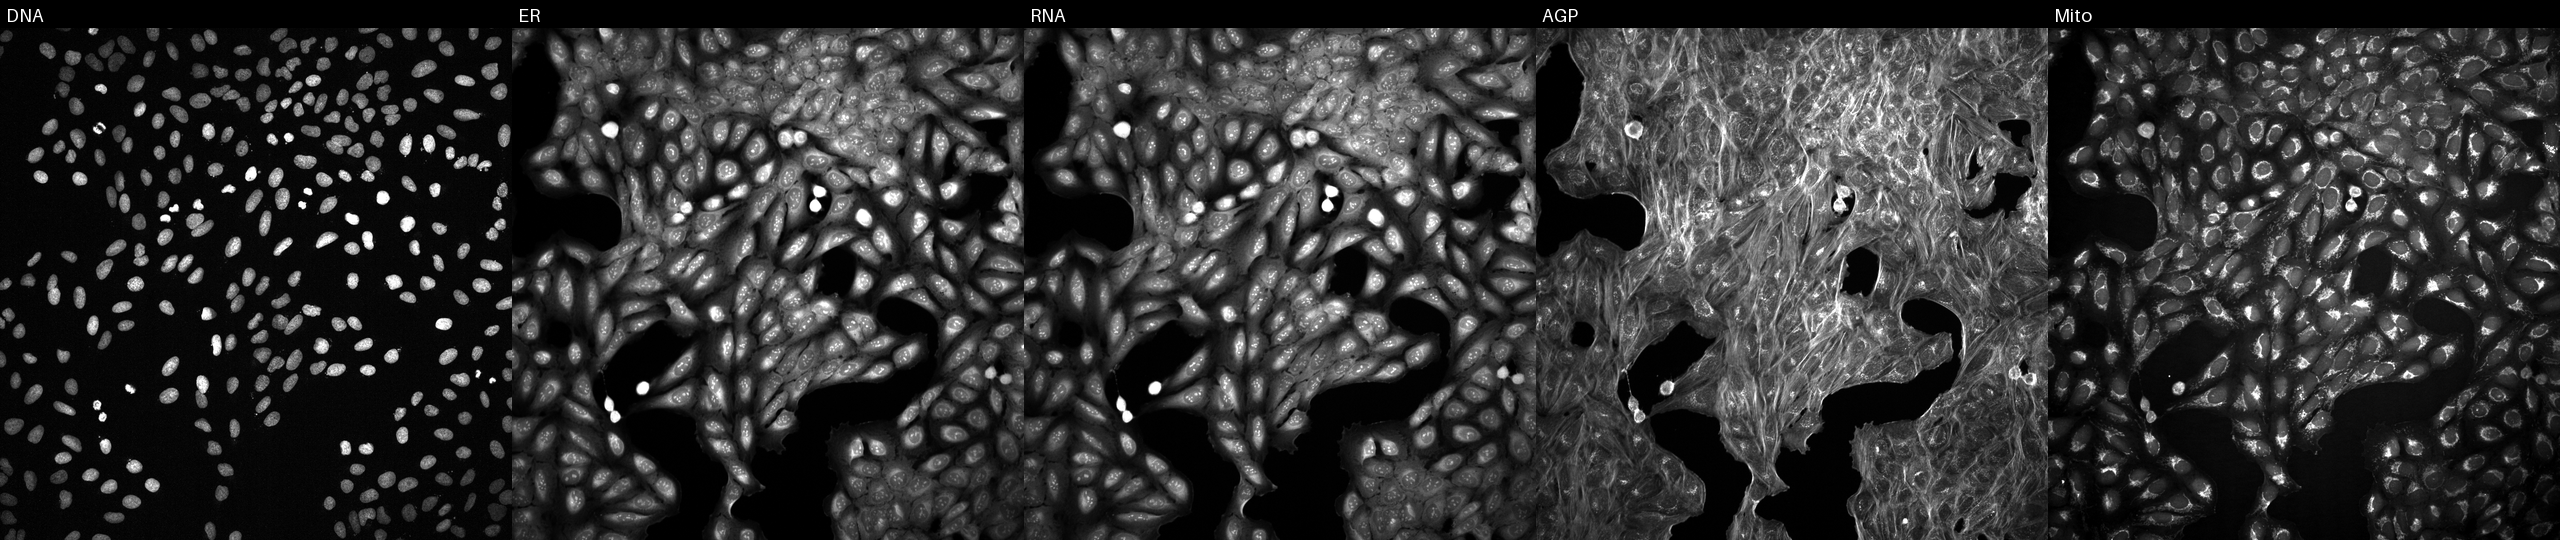
JUMP Cell Painting — COMPOUND plate. U2OS cells exposed to a small-molecule compound (InChIKey CVHLJHCNGPTXTI-UHFFFAOYSA-N). The five panels, left to right, show Hoechst 33342, concanavalin A, SYTO 14, phalloidin and WGA, MitoTracker.